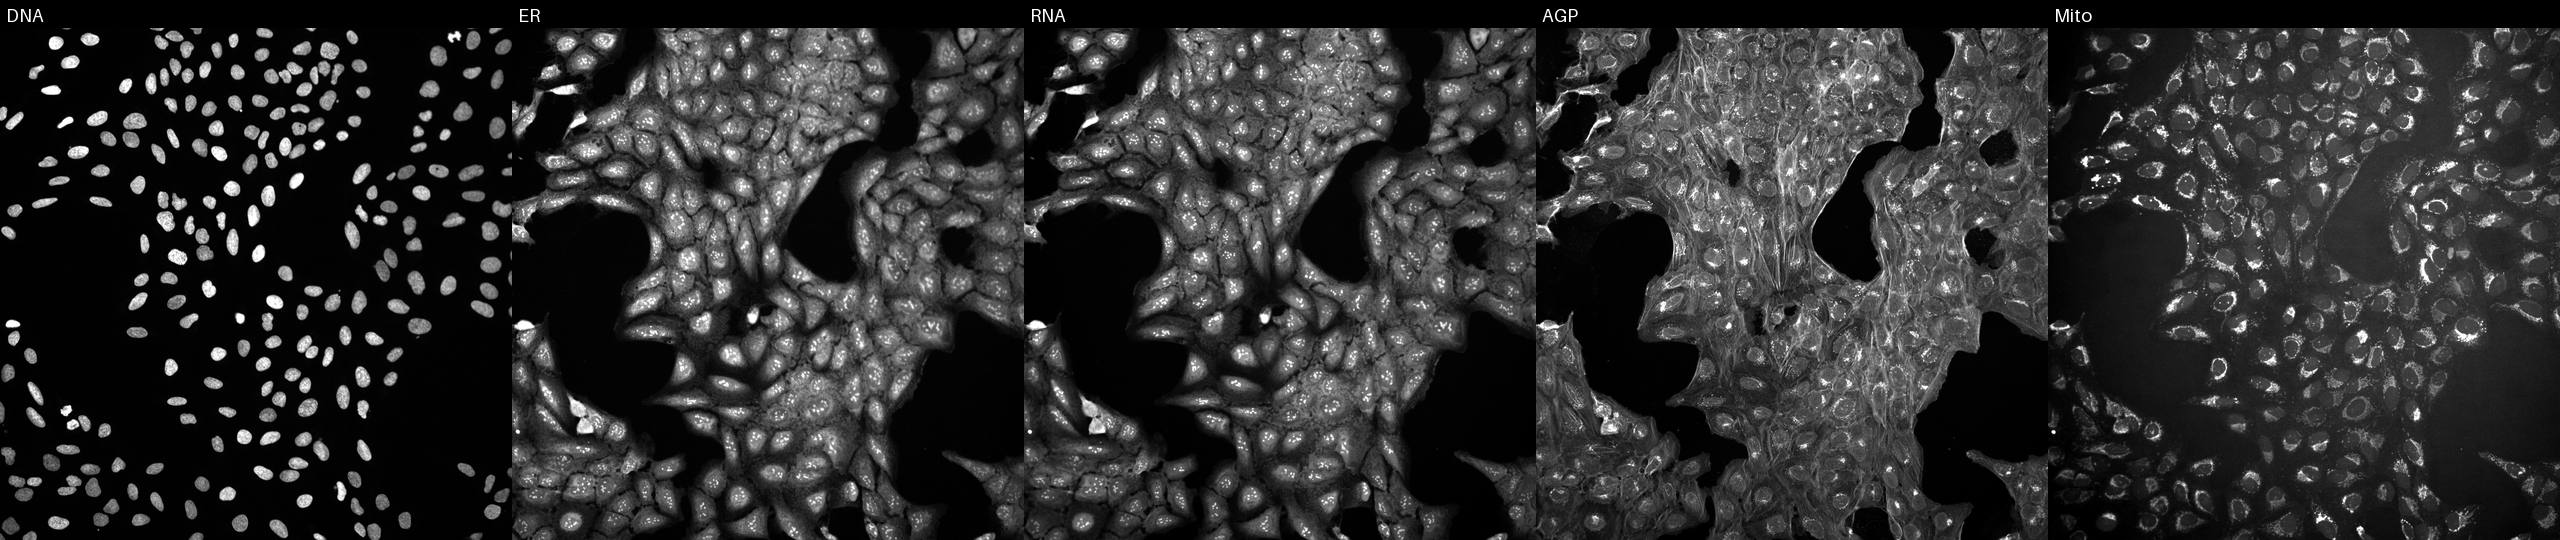
Channels (left→right): DNA, ER, RNA, AGP, and Mito. U2OS osteosarcoma cells untreated (empty-well control) (JUMP id JCP2022_999999). Cell Painting assay, JUMP-CP dataset.